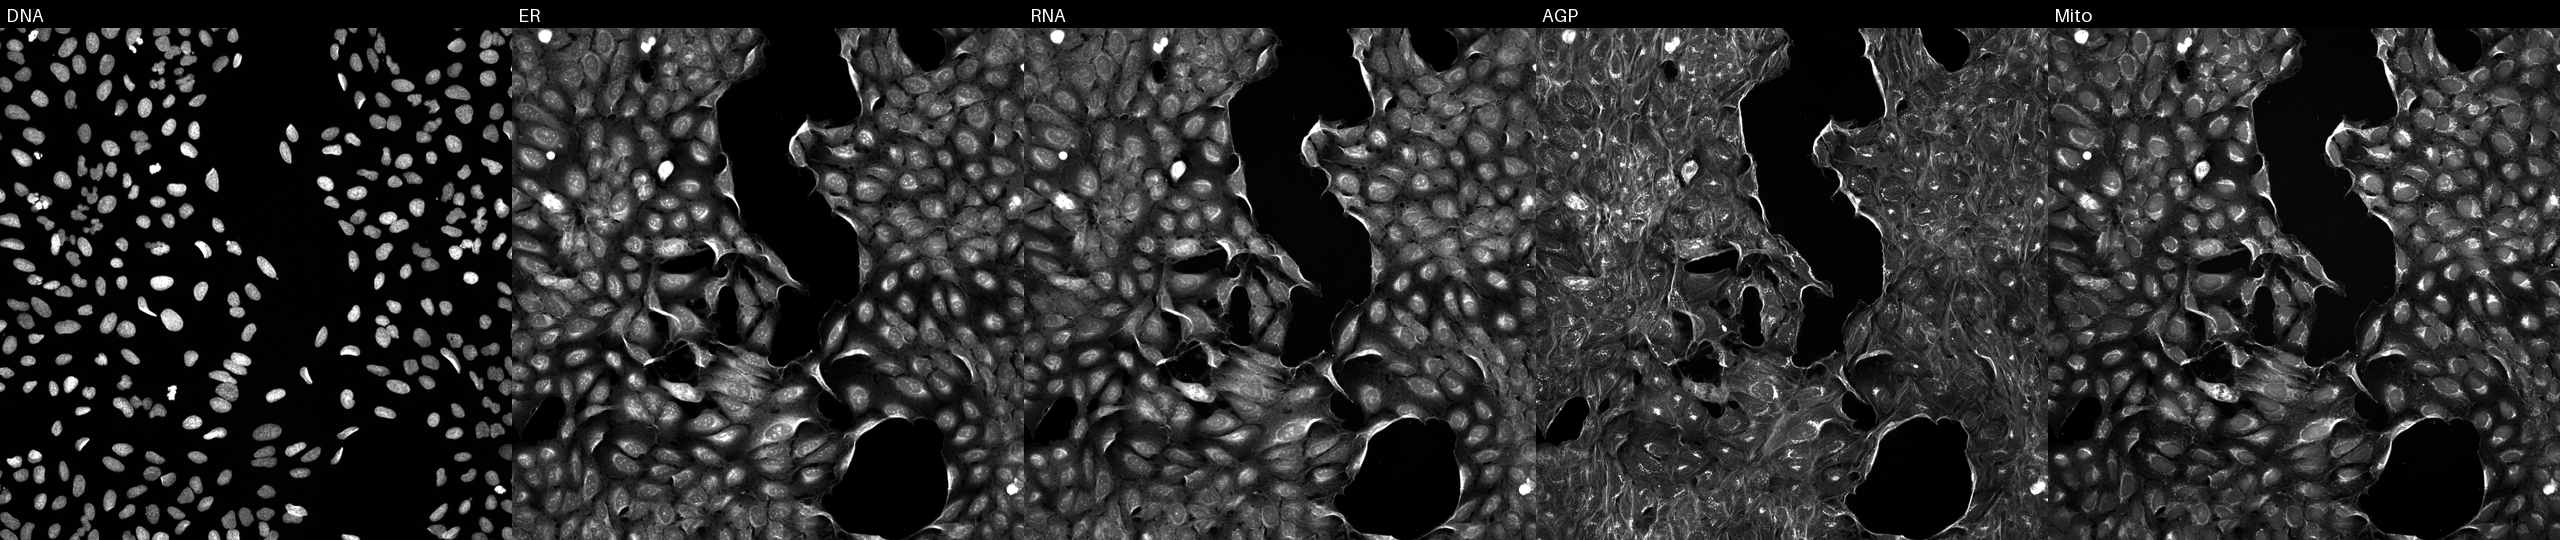
High-content fluorescence microscopy (Cell Painting). Cell line: U2OS. Perturbation: treated with a small-molecule compound. From left to right: Hoechst 33342, concanavalin A, SYTO 14, phalloidin and WGA, MitoTracker.